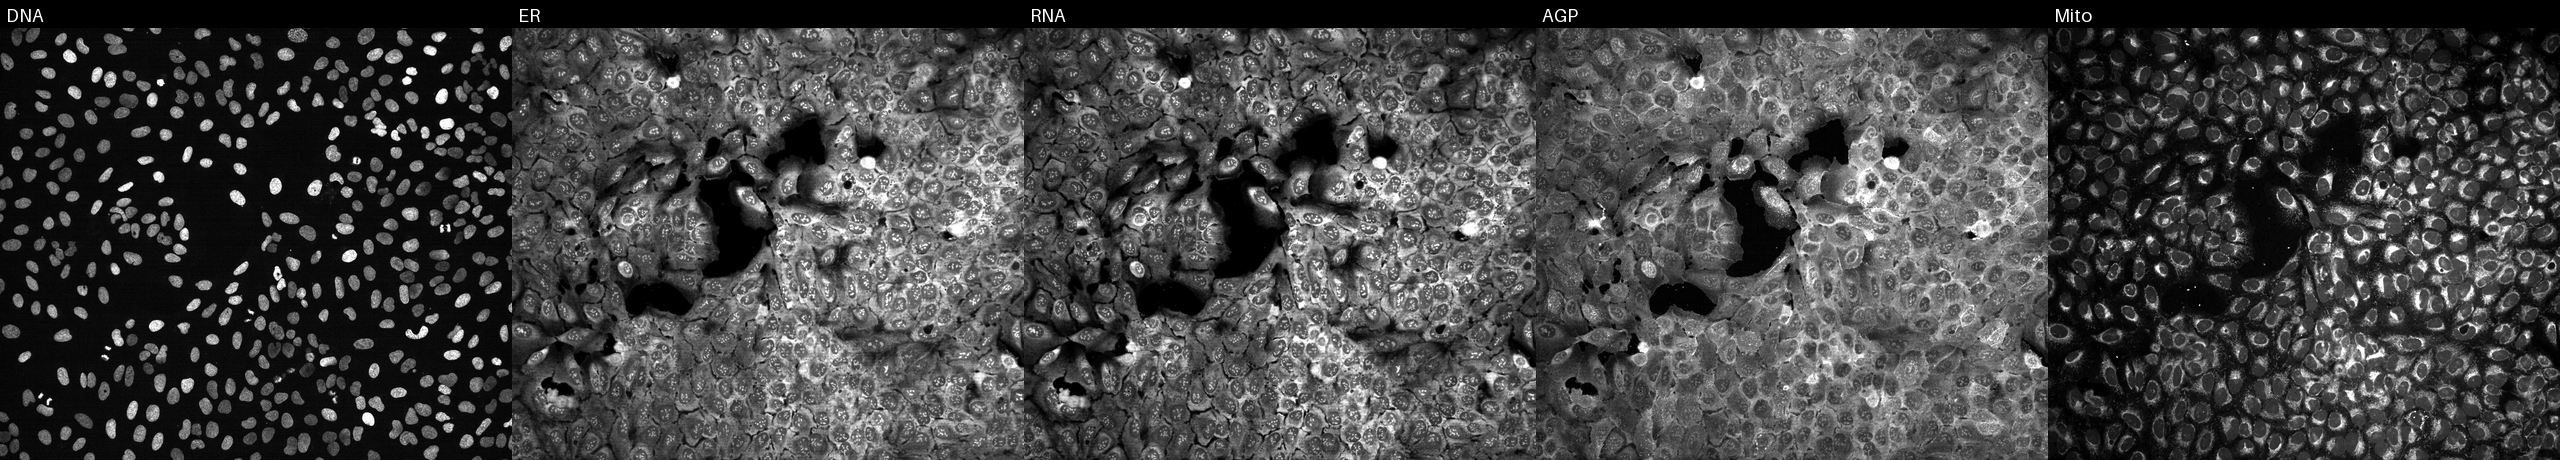
JUMP Cell Painting — CRISPR plate. U2OS cells with NOX3 knocked out by CRISPR. From left to right: Hoechst 33342, concanavalin A, SYTO 14, phalloidin and WGA, MitoTracker.